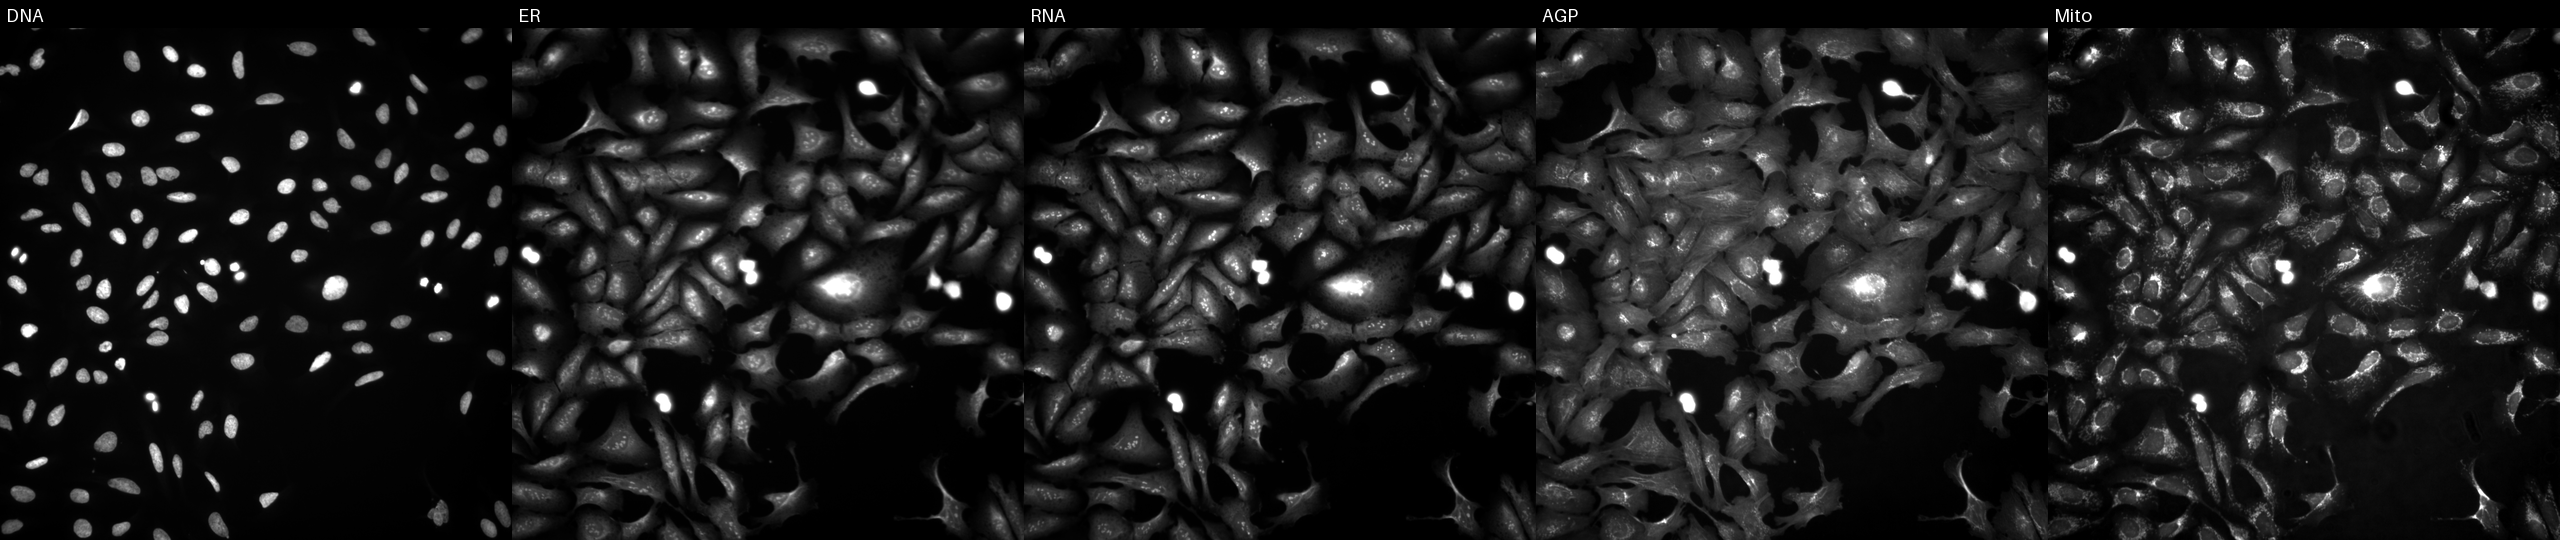
U2OS cells, Cell Painting assay, with UTP3 overexpressed (ORF) (JUMP id JCP2022_903545). The five panels, left to right, show DNA, ER, RNA, AGP, and Mito. Each panel is percentile-stretched 16-bit fluorescence. Source 4, plate BR00124787, well D17.